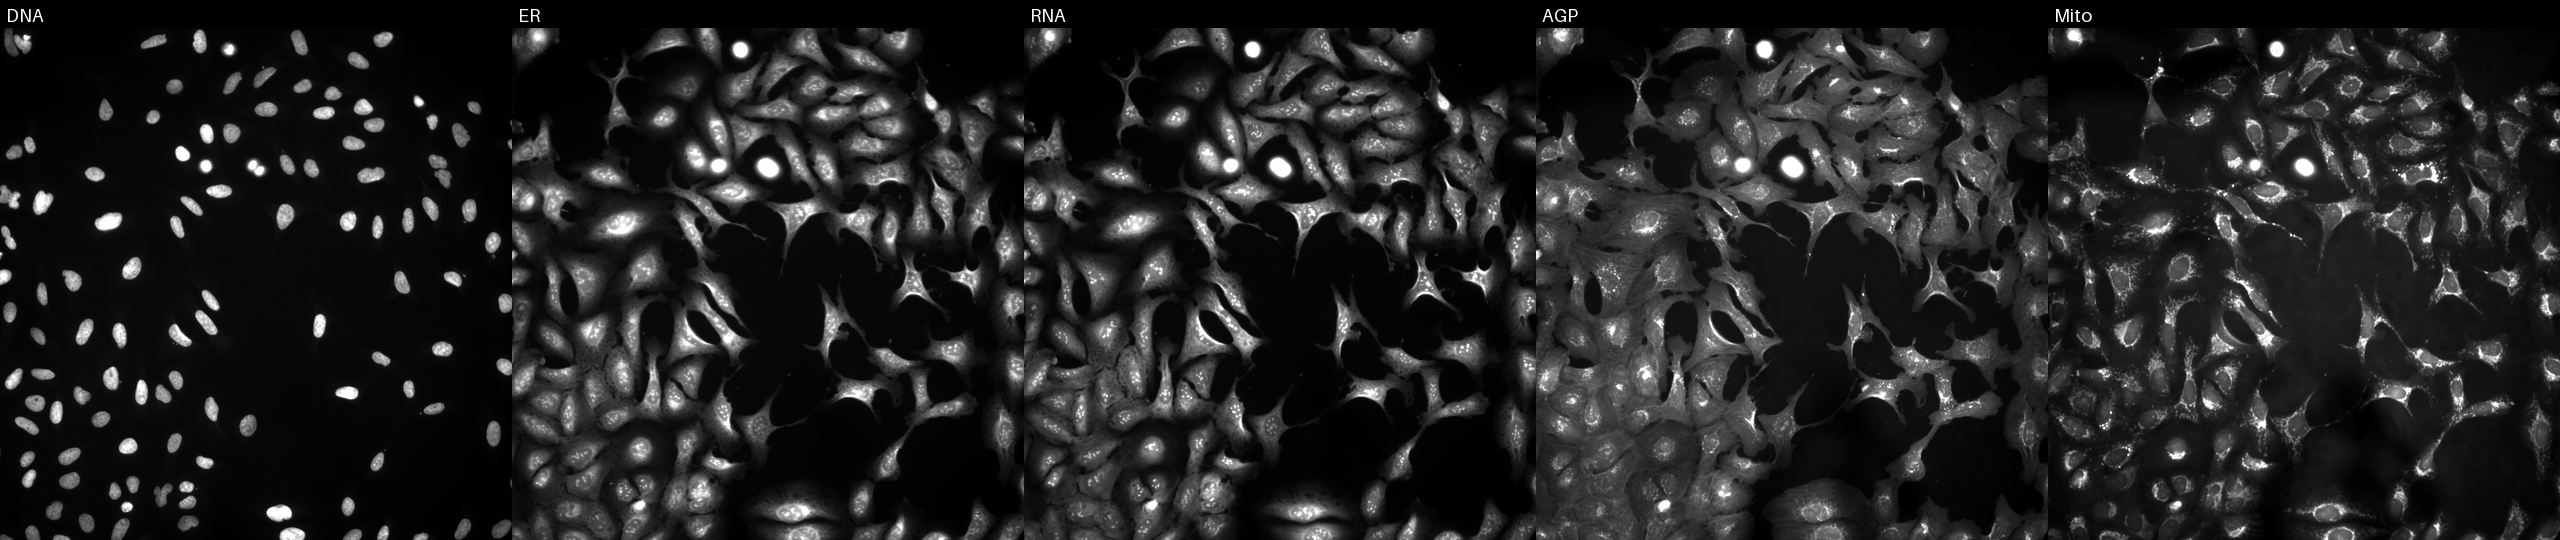
This image strip shows the five Cell Painting channels for a single field of U2OS cells with PDLIM5 overexpressed (ORF). The five panels, left to right, show DNA, ER, RNA, AGP, and Mito.